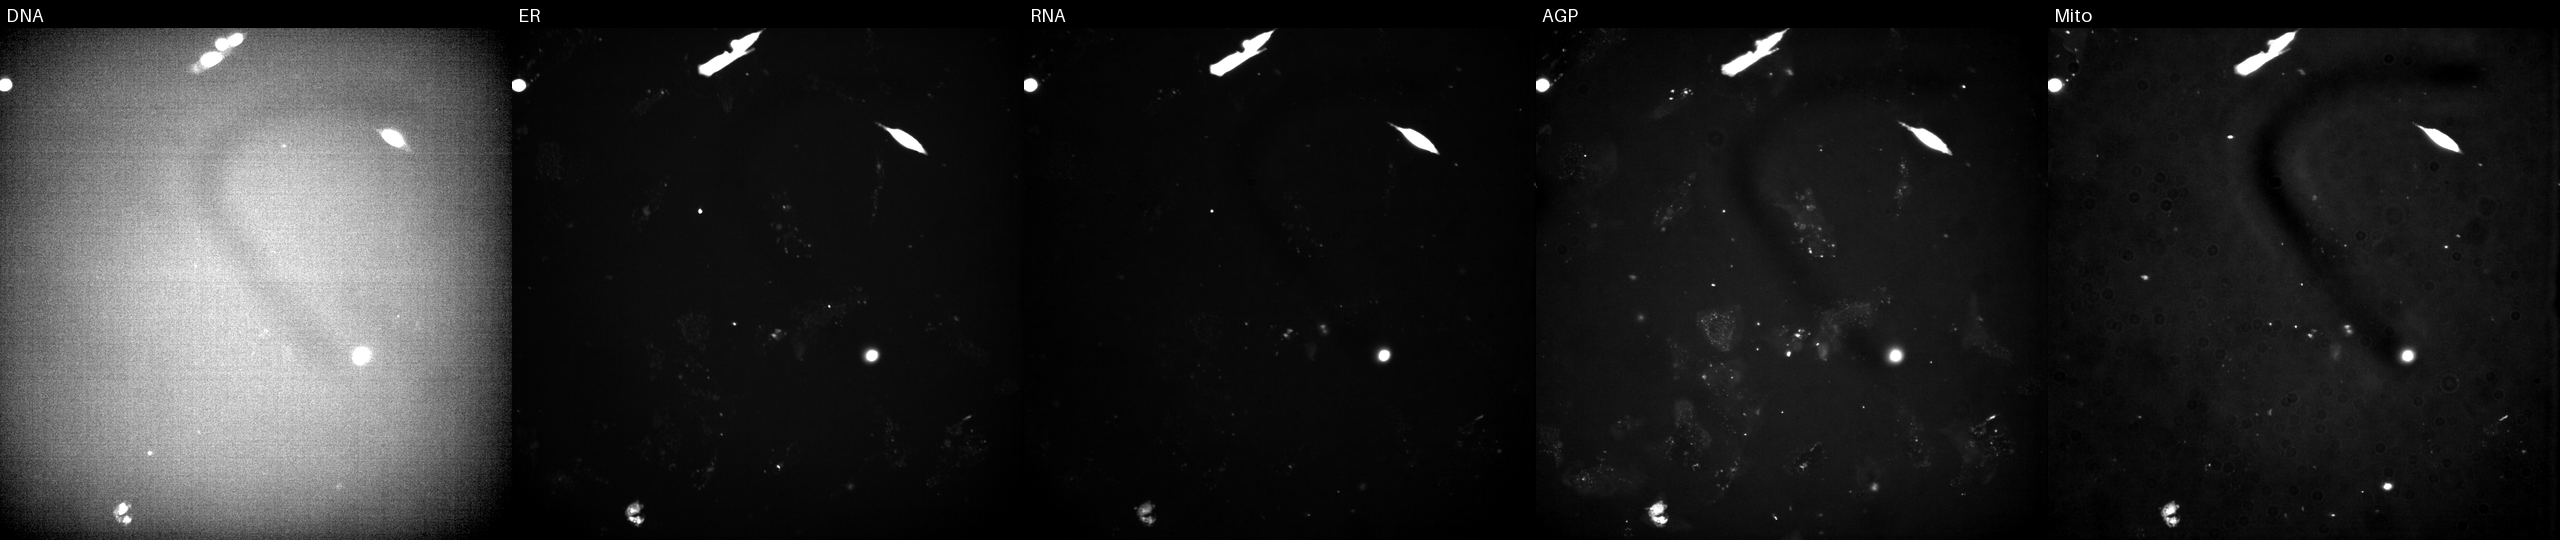
This image strip shows the five Cell Painting channels for a single field of U2OS cells exposed to a small-molecule compound (InChIKey VERWOWGGCGHDQE-UHFFFAOYSA-N). The five panels, left to right, show DNA, ER, RNA, AGP, and Mito.